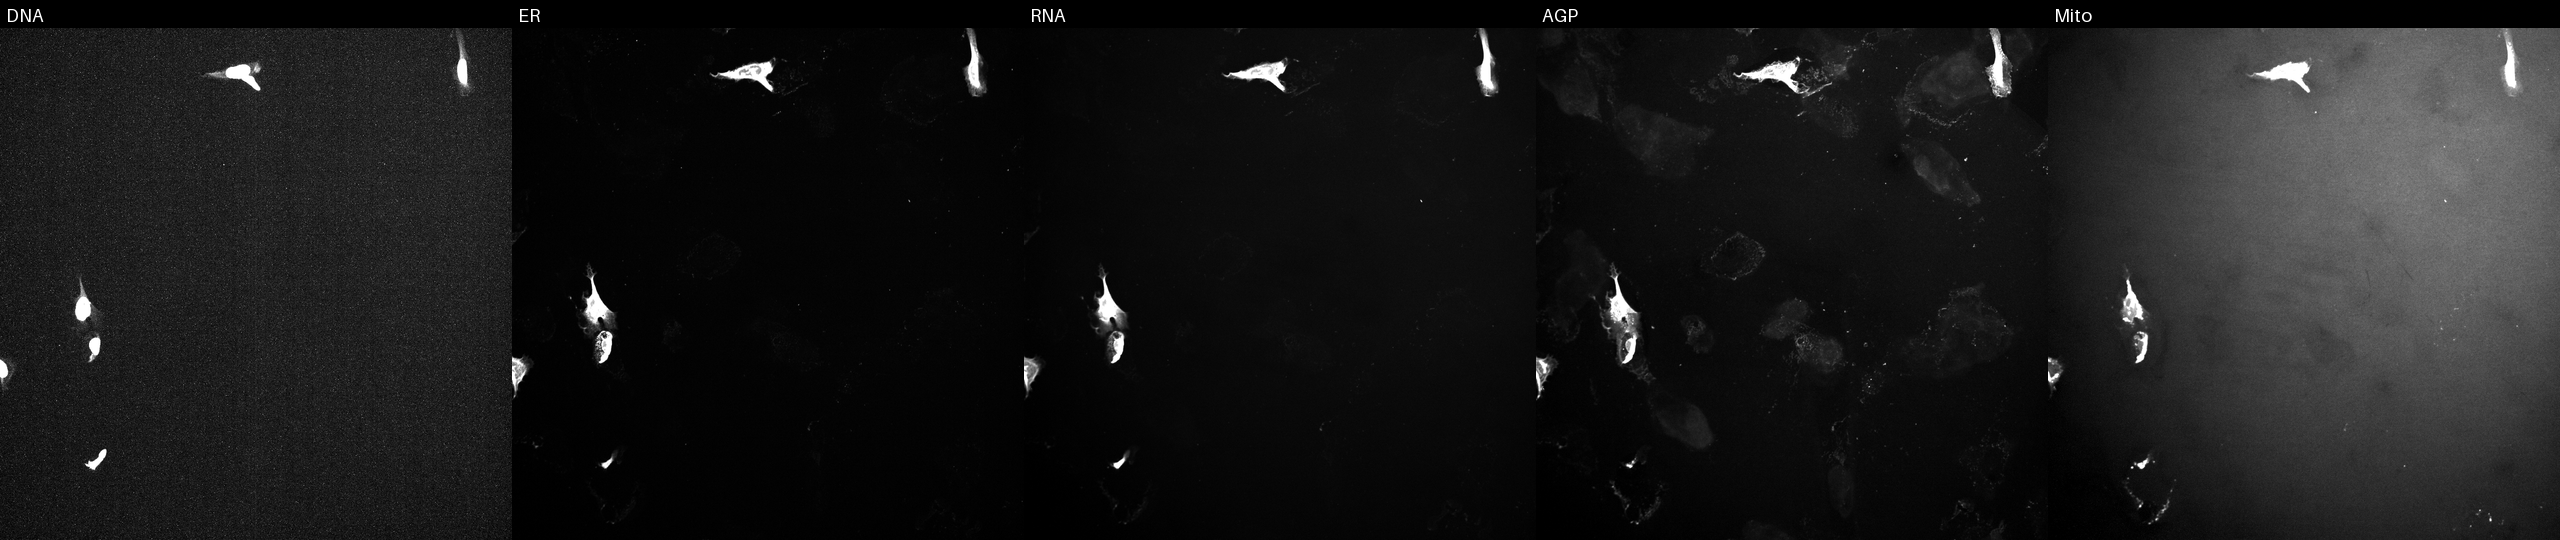
This image strip shows the five Cell Painting channels for a single field of U2OS cells treated with a small-molecule compound (JUMP id JCP2022_060734). Channels (left→right): DNA, ER, RNA, AGP, and Mito.